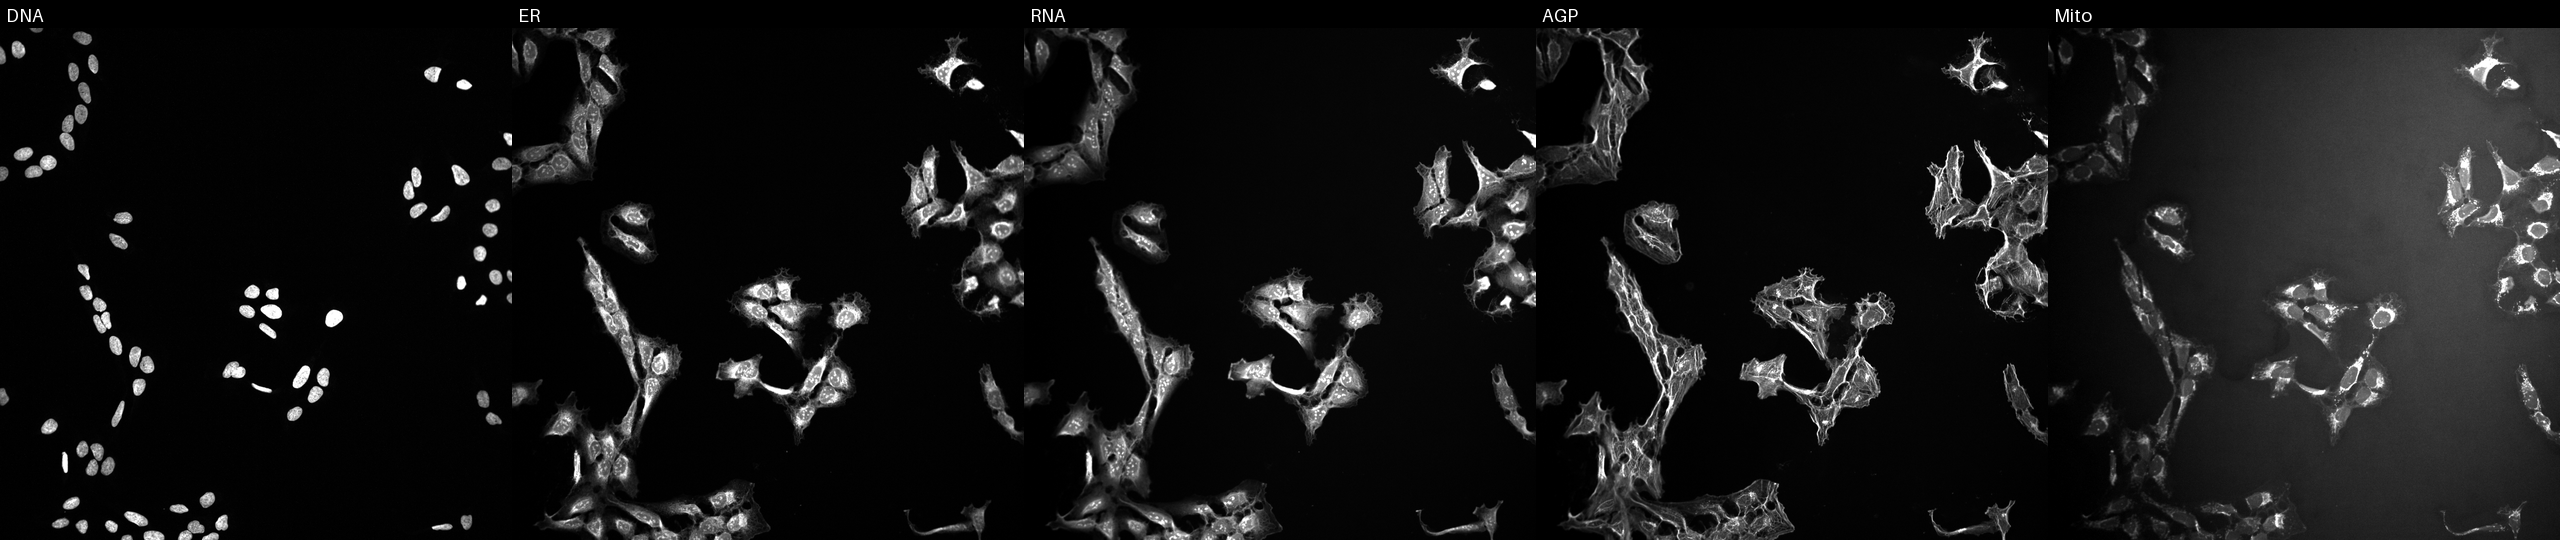
High-content fluorescence microscopy (Cell Painting). Cell line: U2OS. Perturbation: treated with a small-molecule compound (JUMP id JCP2022_023781). Panels show, left to right, DNA (nuclei); ER (endoplasmic reticulum); RNA (nucleoli and cytoplasmic RNA); AGP (actin cytoskeleton, Golgi, and plasma membrane); Mito (mitochondria). Source 10, plate Dest210727-153003, well J23.